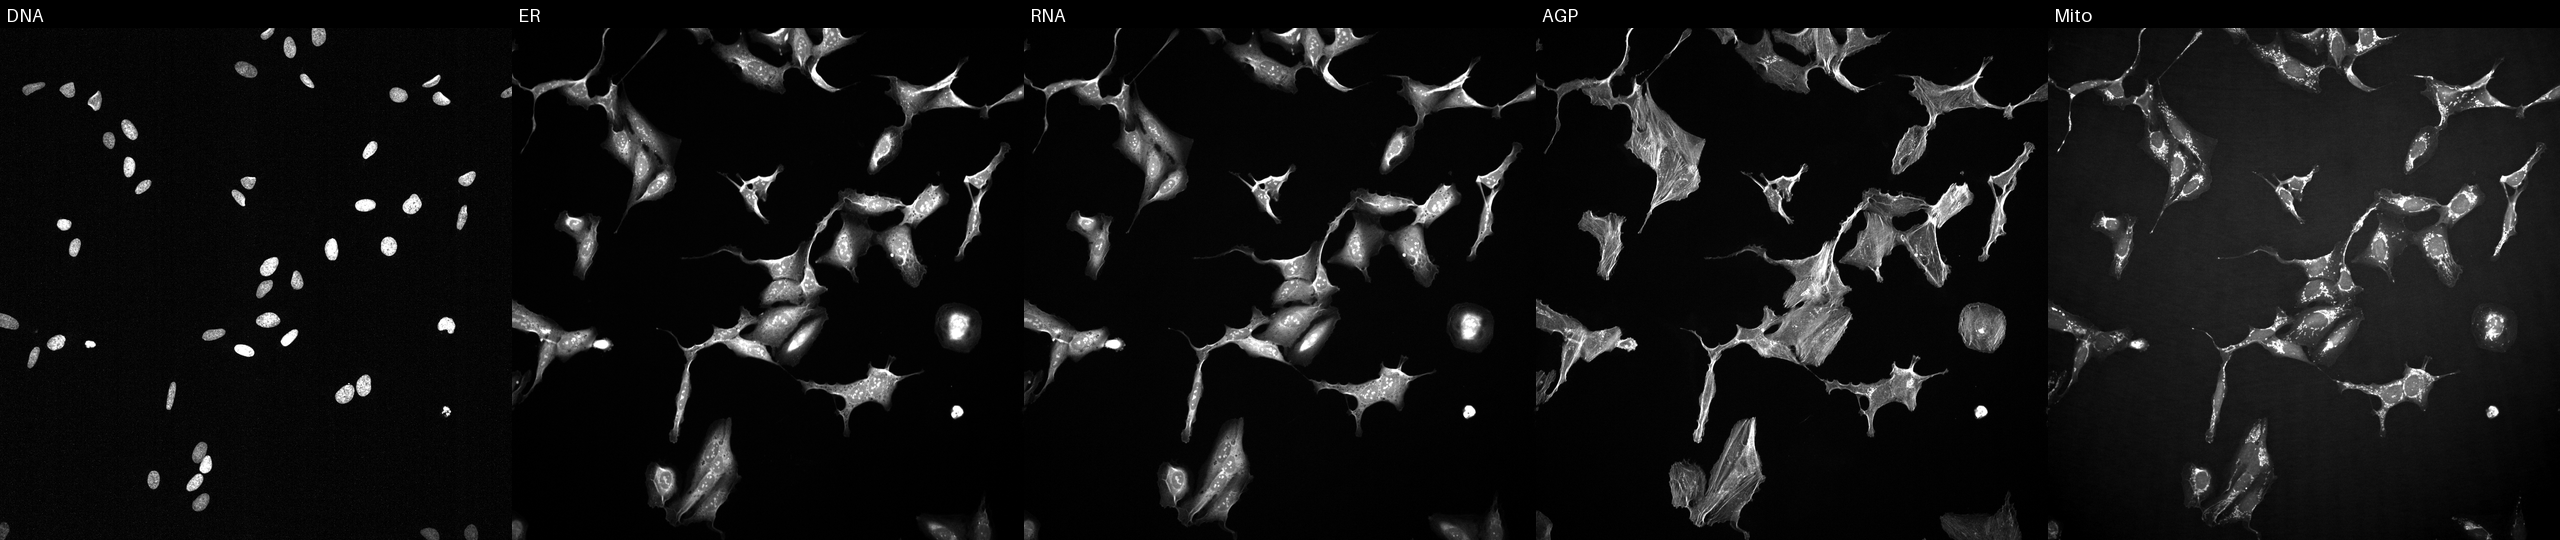
U2OS cells, Cell Painting assay, exposed to a small-molecule compound (InChIKey YPHMISFOHDHNIV-UHFFFAOYSA-N). Channels (left→right): DNA (nuclei); ER (endoplasmic reticulum); RNA (nucleoli and cytoplasmic RNA); AGP (actin cytoskeleton, Golgi, and plasma membrane); Mito (mitochondria). Each panel is percentile-stretched 16-bit fluorescence.